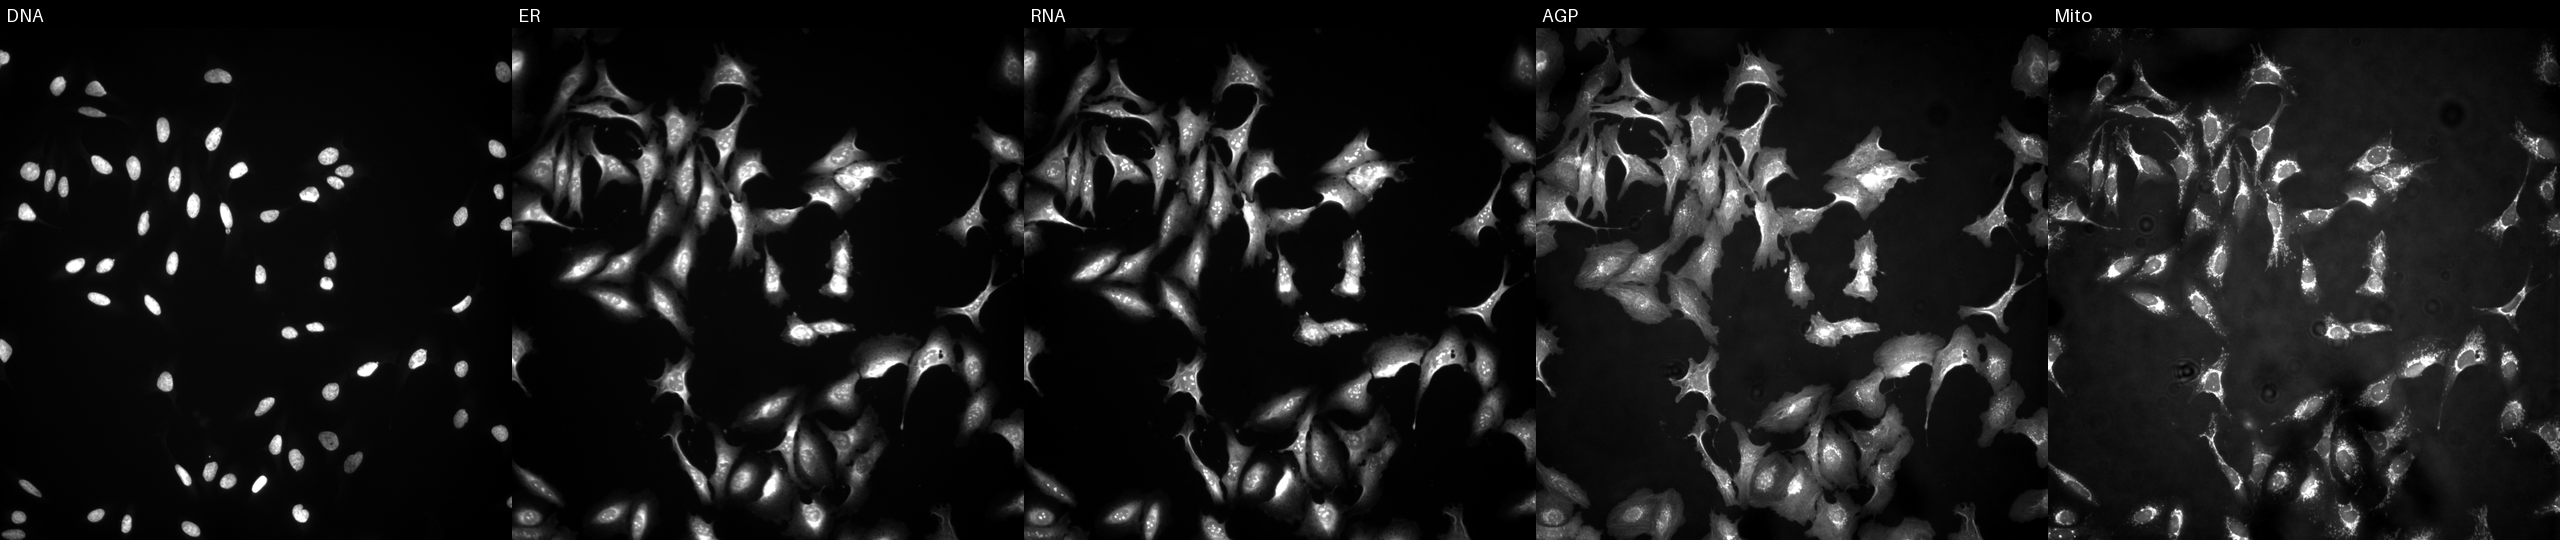
Five-channel Cell Painting image of U2OS cells with ZNF830 overexpressed (ORF). Channels (left→right): DNA, ER, RNA, AGP, and Mito.